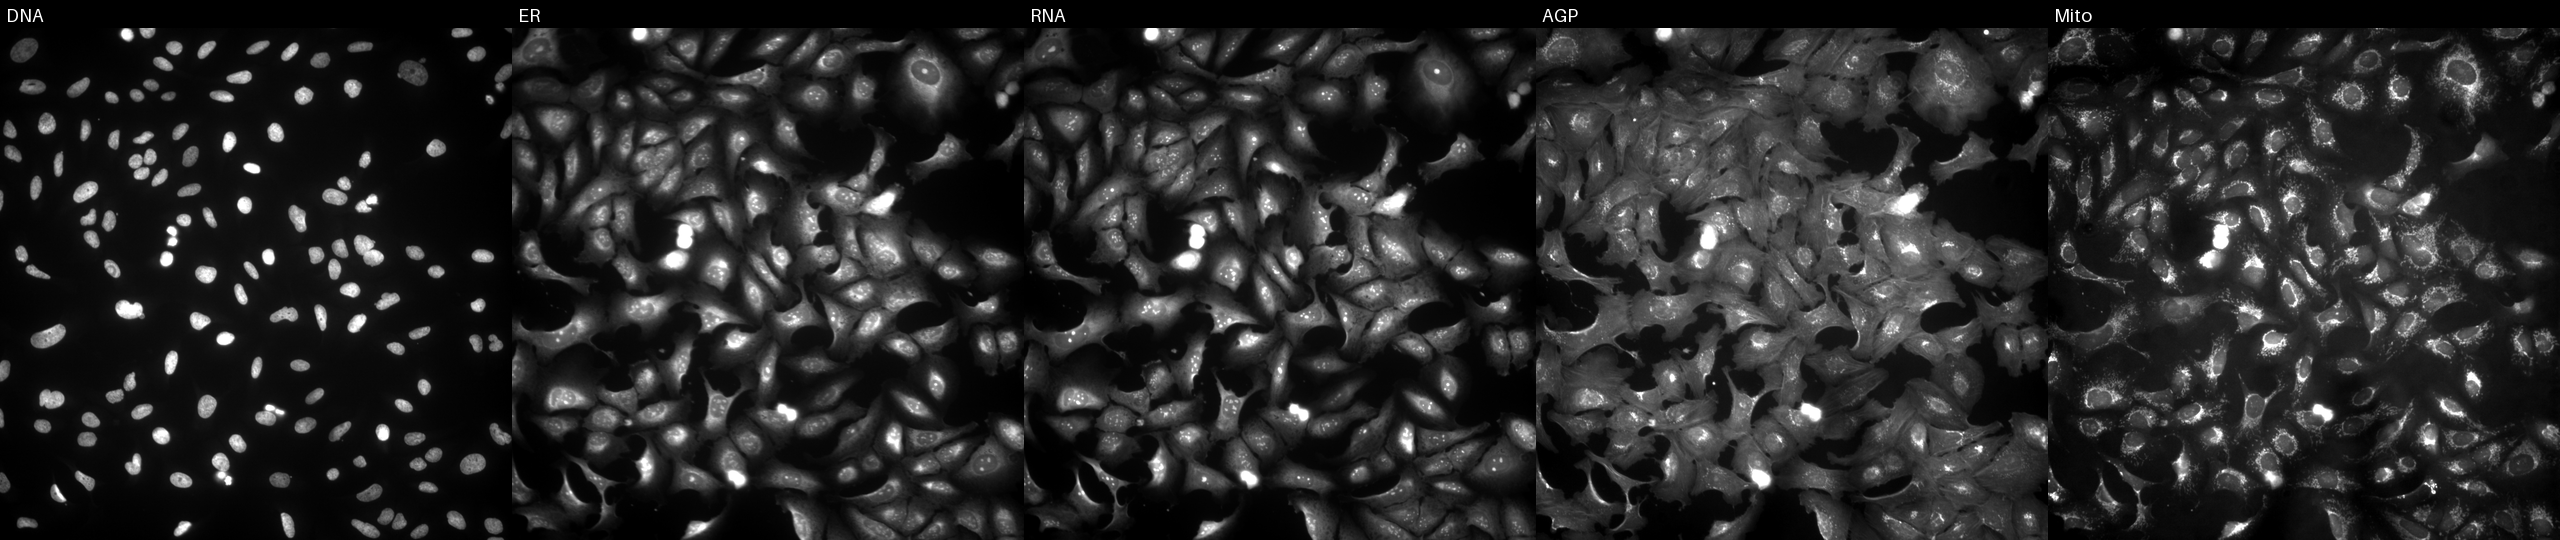
This image strip shows the five Cell Painting channels for a single field of U2OS cells transduced with an ORF construct for FBXL14 (JUMP id JCP2022_908967). Panels show, left to right, DNA, ER, RNA, AGP, and Mito.